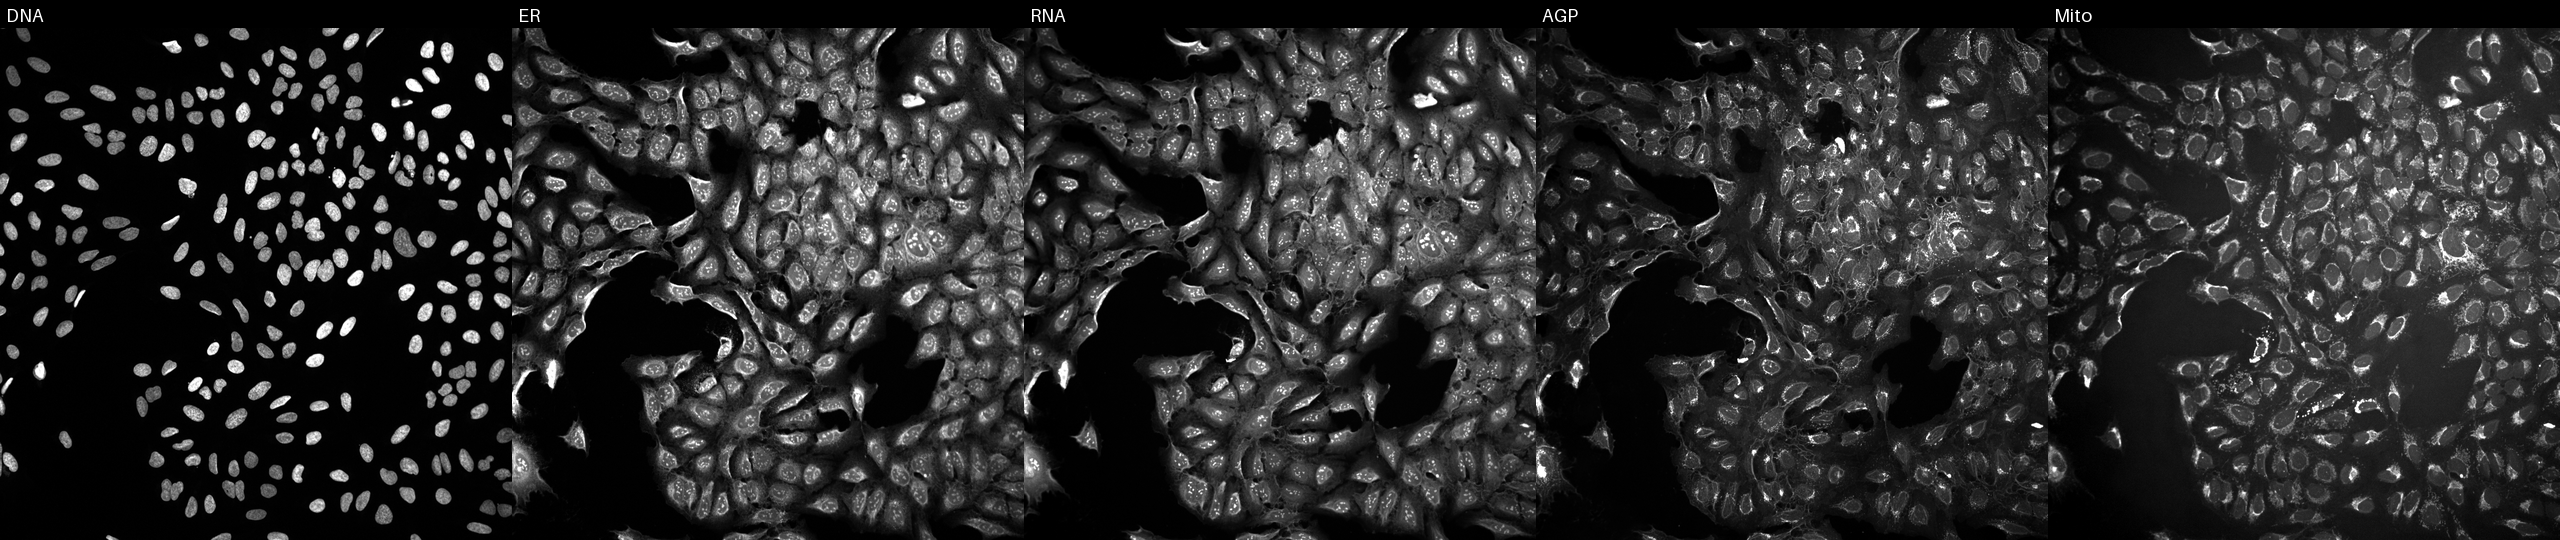
JUMP Cell Painting — TARGET2 plate. U2OS cells perturbed with a small-molecule compound (InChIKey RAHBGWKEPAQNFF-UHFFFAOYSA-N). From left to right: DNA (nuclei); ER (endoplasmic reticulum); RNA (nucleoli and cytoplasmic RNA); AGP (actin cytoskeleton, Golgi, and plasma membrane); Mito (mitochondria).